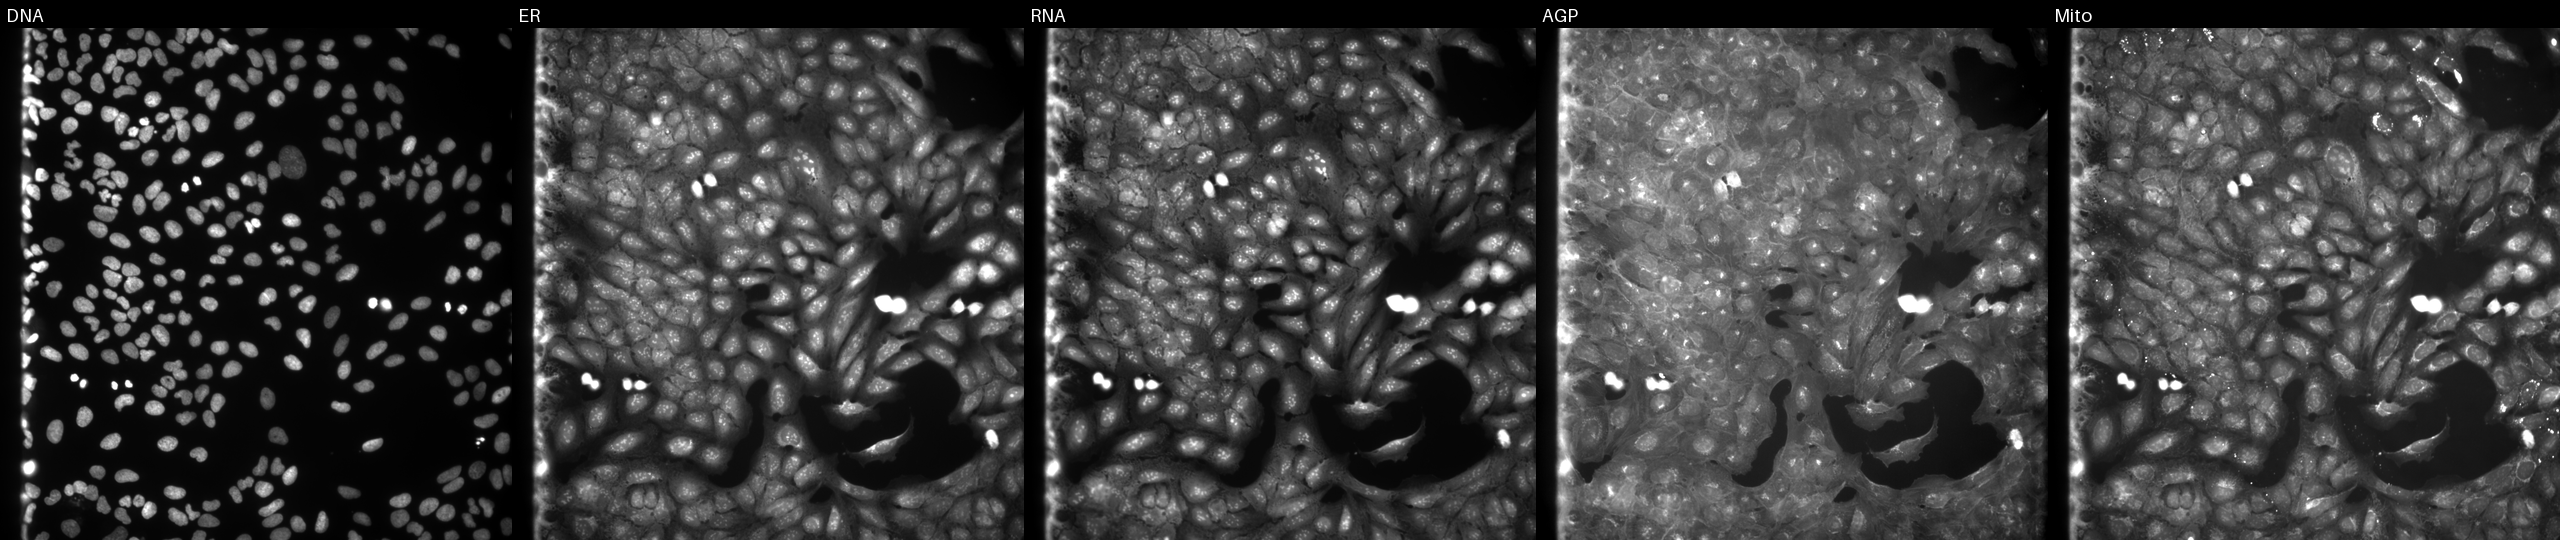
Five-channel Cell Painting image of U2OS cells perturbed with a small-molecule compound (InChIKey YRLKKDPHZDHFDQ-UHFFFAOYSA-N). Panels show, left to right, Hoechst 33342, concanavalin A, SYTO 14, phalloidin and WGA, MitoTracker.